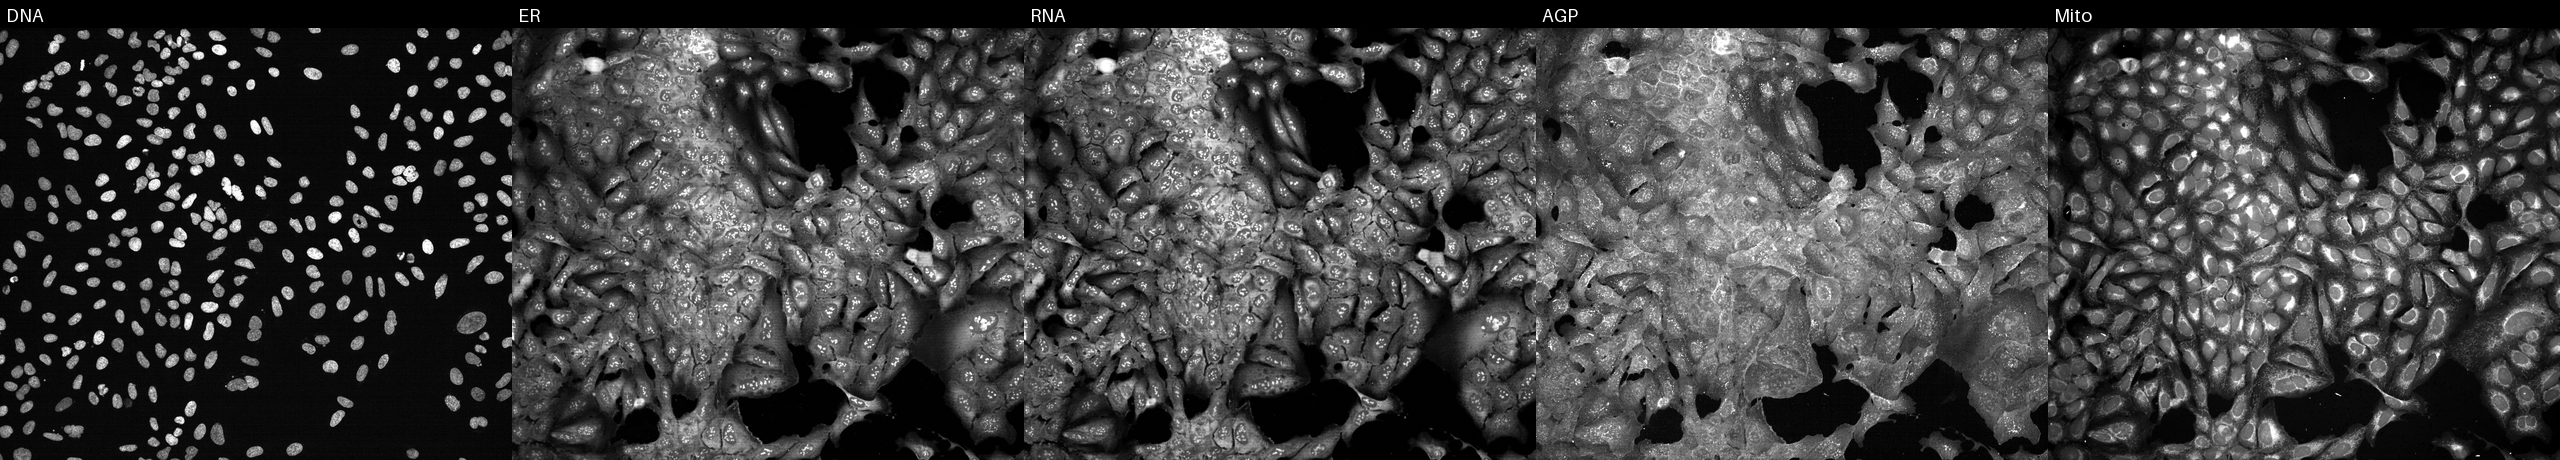
Panels show, left to right, Hoechst 33342, concanavalin A, SYTO 14, phalloidin and WGA, MitoTracker. U2OS osteosarcoma cells with SLC2A1 knocked out by CRISPR. Cell Painting assay, JUMP-CP dataset.